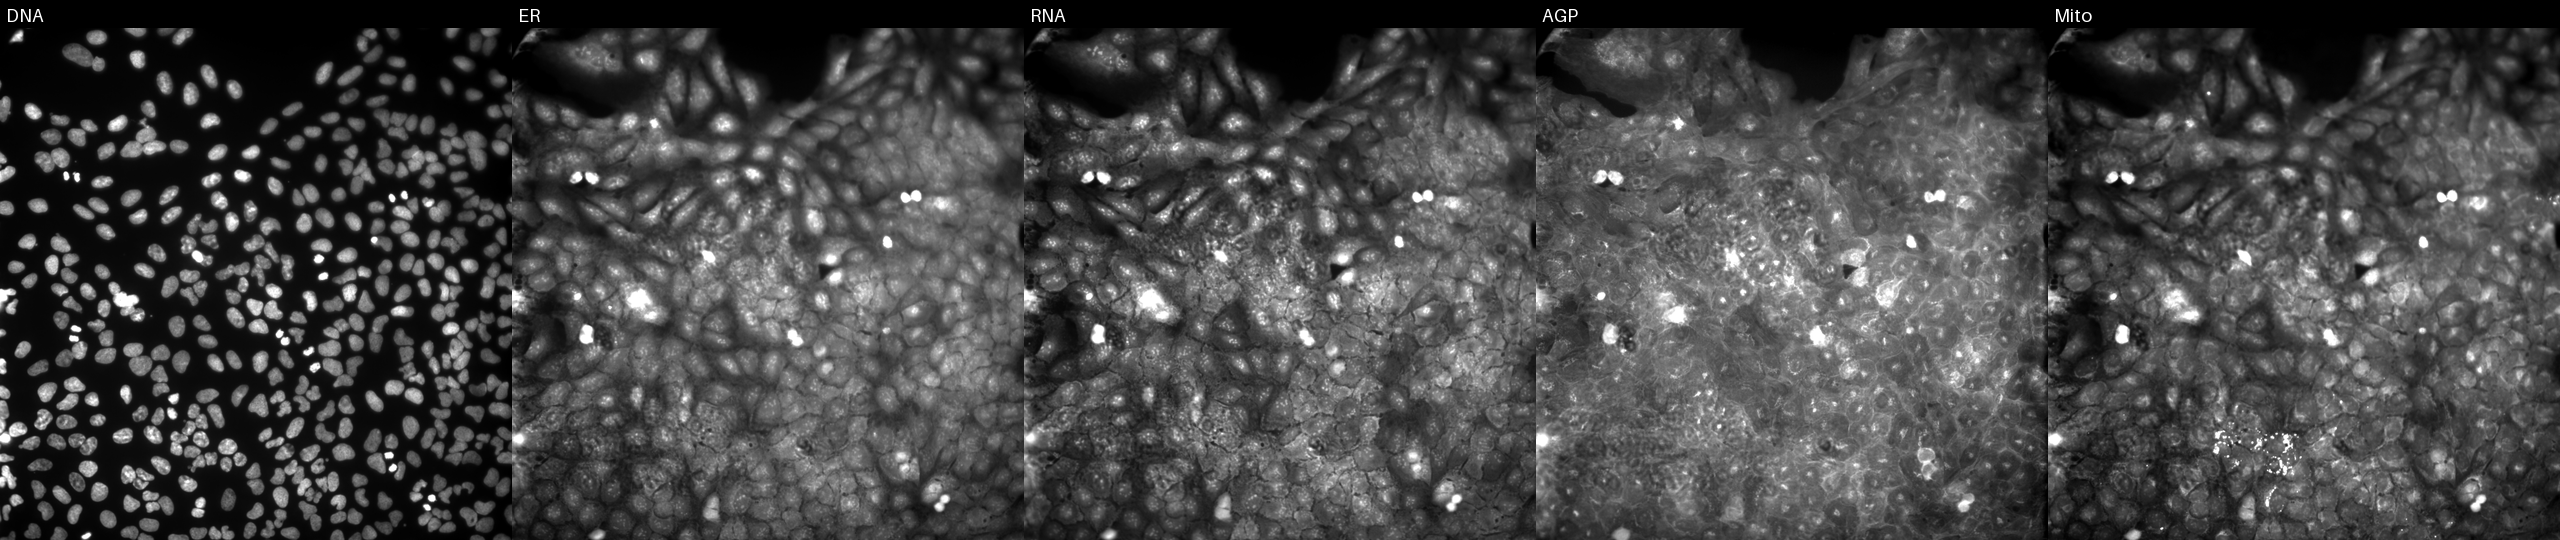
This image strip shows the five Cell Painting channels for a single field of U2OS cells perturbed with a small-molecule compound (InChIKey SAEBMQIEDHOILK-UHFFFAOYSA-N). Channels (left→right): Hoechst 33342, concanavalin A, SYTO 14, phalloidin and WGA, MitoTracker.